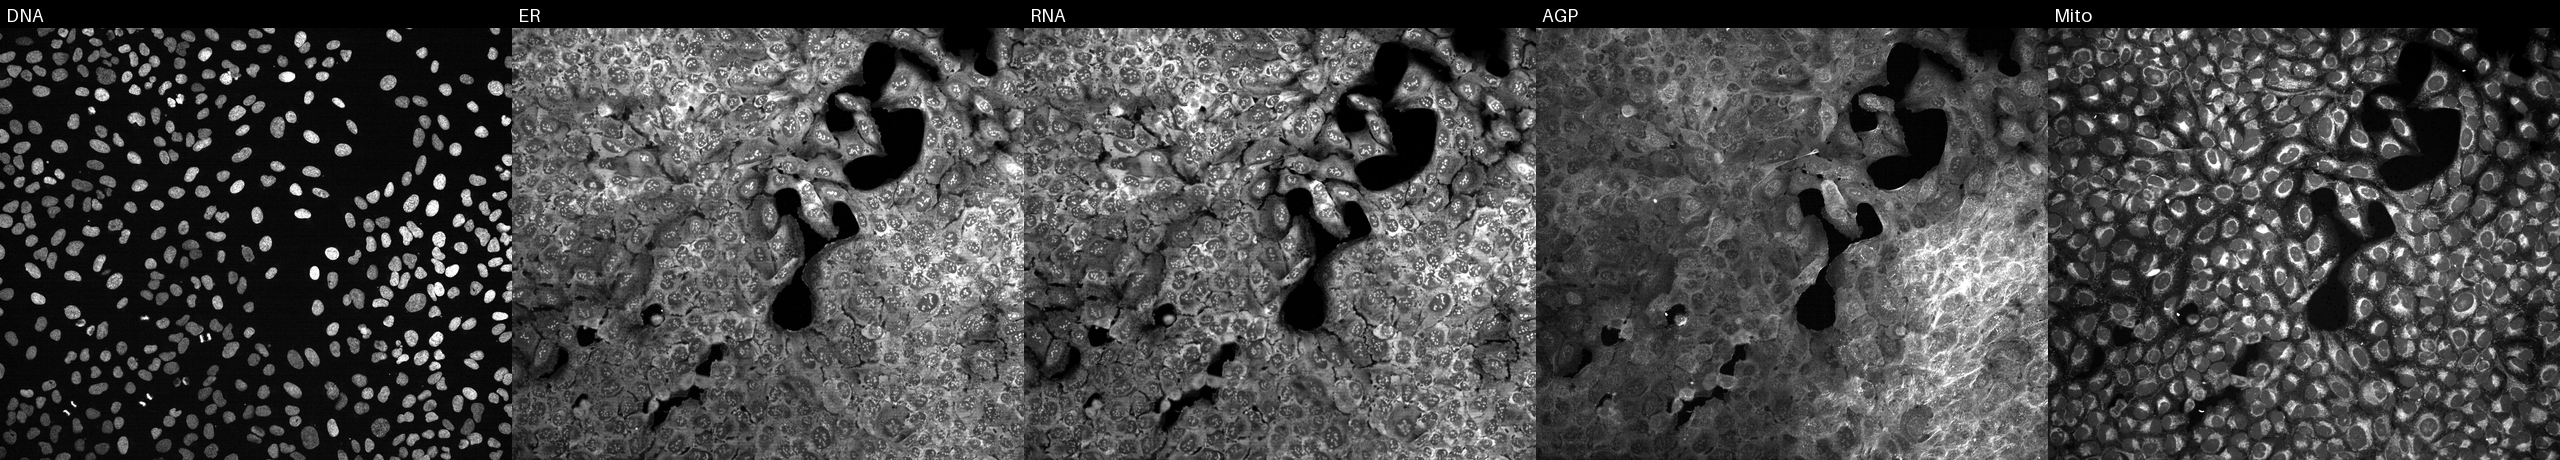
U2OS cells, Cell Painting assay, with FANCA knocked out by CRISPR (JUMP id JCP2022_802263). From left to right: Hoechst 33342, concanavalin A, SYTO 14, phalloidin and WGA, MitoTracker. Each panel is percentile-stretched 16-bit fluorescence. Source 13, plate CP-CC9-R2-01, well P10.